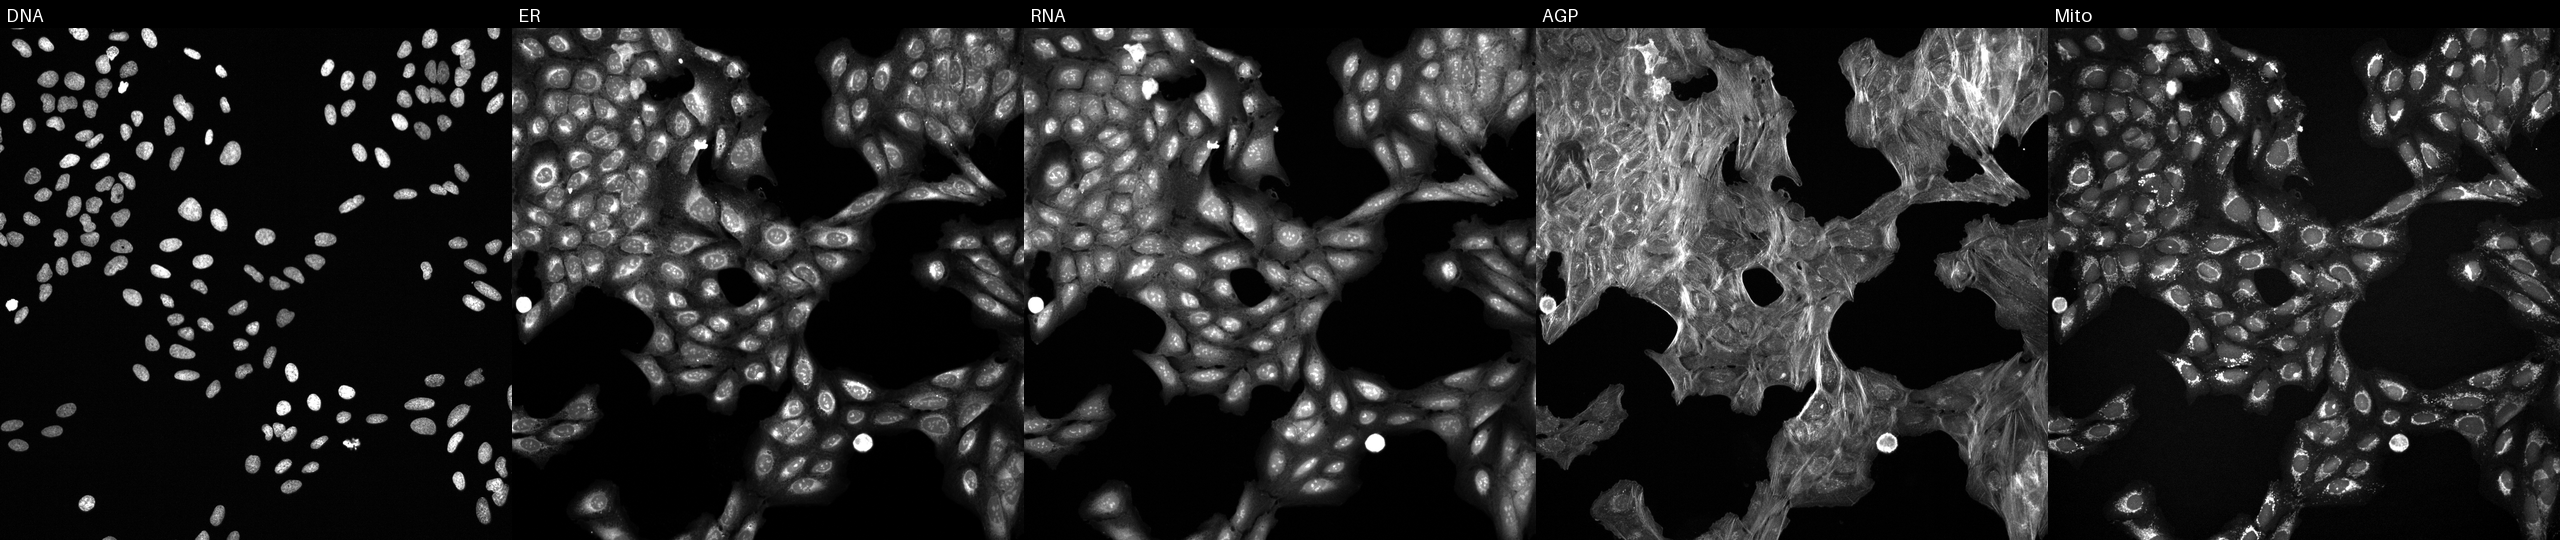
Five-channel Cell Painting image of U2OS cells perturbed with a small-molecule compound (JUMP id JCP2022_068606). Channels (left→right): DNA, ER, RNA, AGP, and Mito. Source 6, plate 110000293093, well L16.